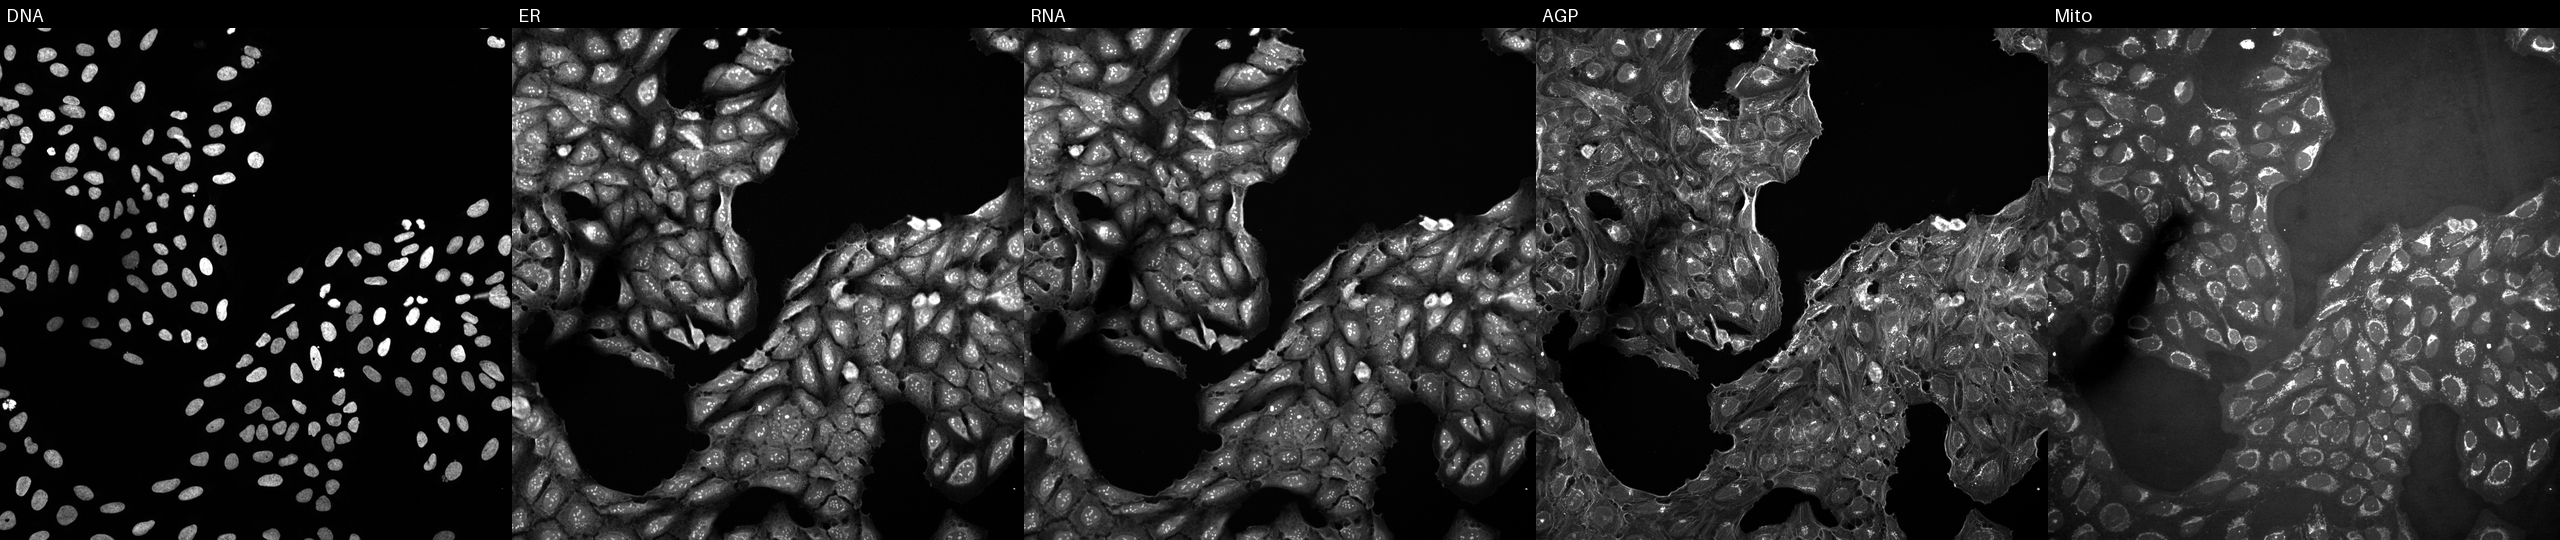
Panels show, left to right, DNA, ER, RNA, AGP, and Mito. U2OS osteosarcoma cells treated with a small-molecule compound. Cell Painting assay, JUMP-CP dataset.